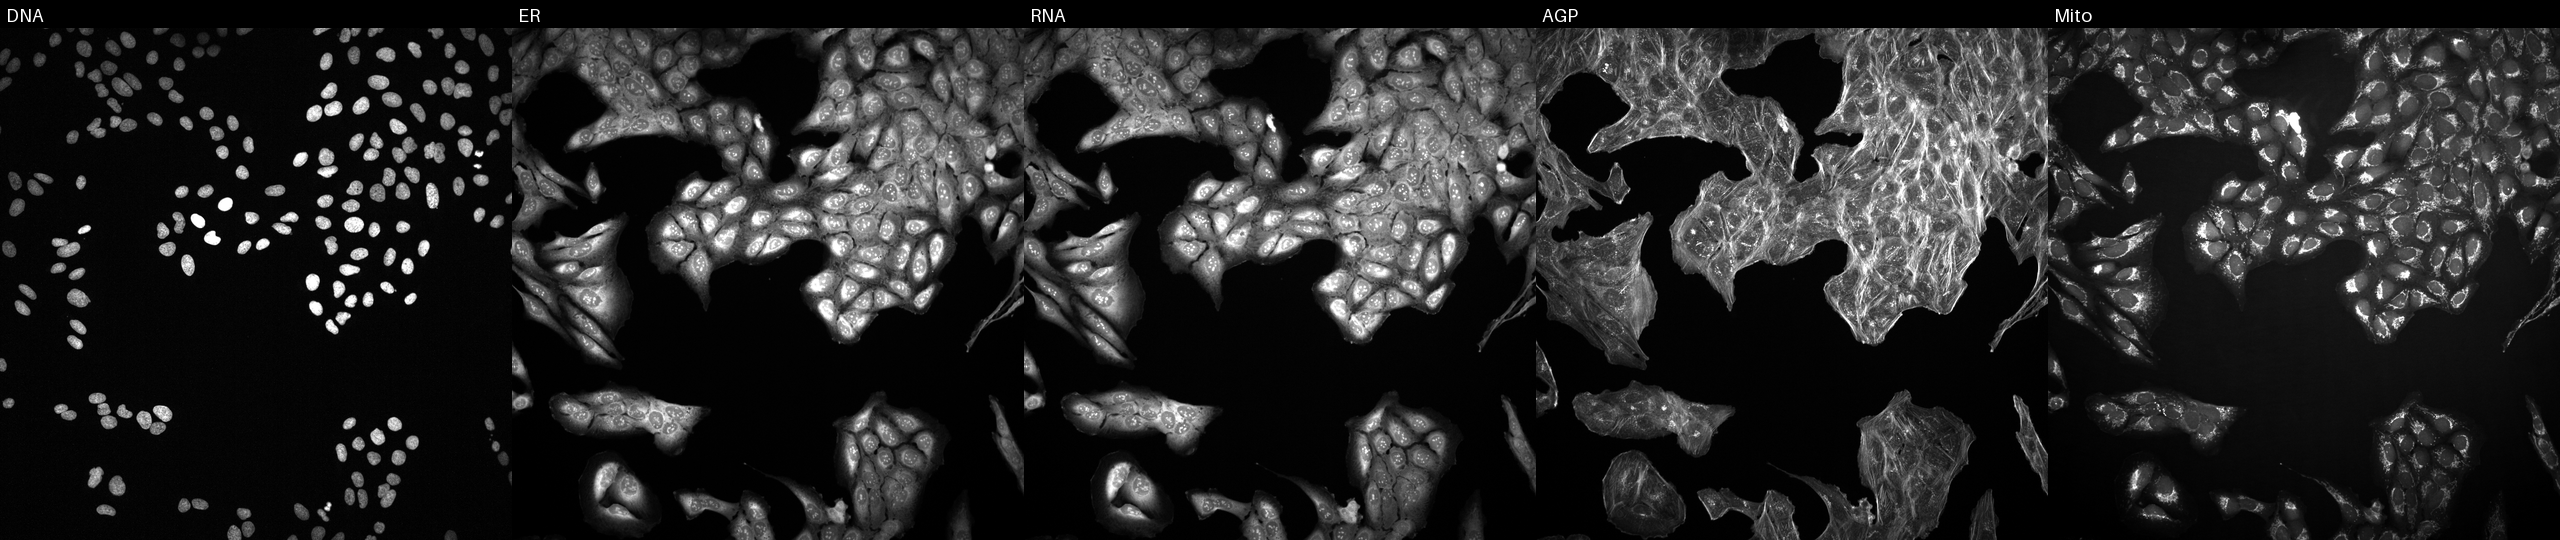
Channels (left→right): Hoechst 33342, concanavalin A, SYTO 14, phalloidin and WGA, MitoTracker. U2OS osteosarcoma cells treated with a small-molecule compound (InChIKey FNYLWPVRPXGIIP-UHFFFAOYSA-N) (JUMP id JCP2022_021857). Cell Painting assay, JUMP-CP dataset.